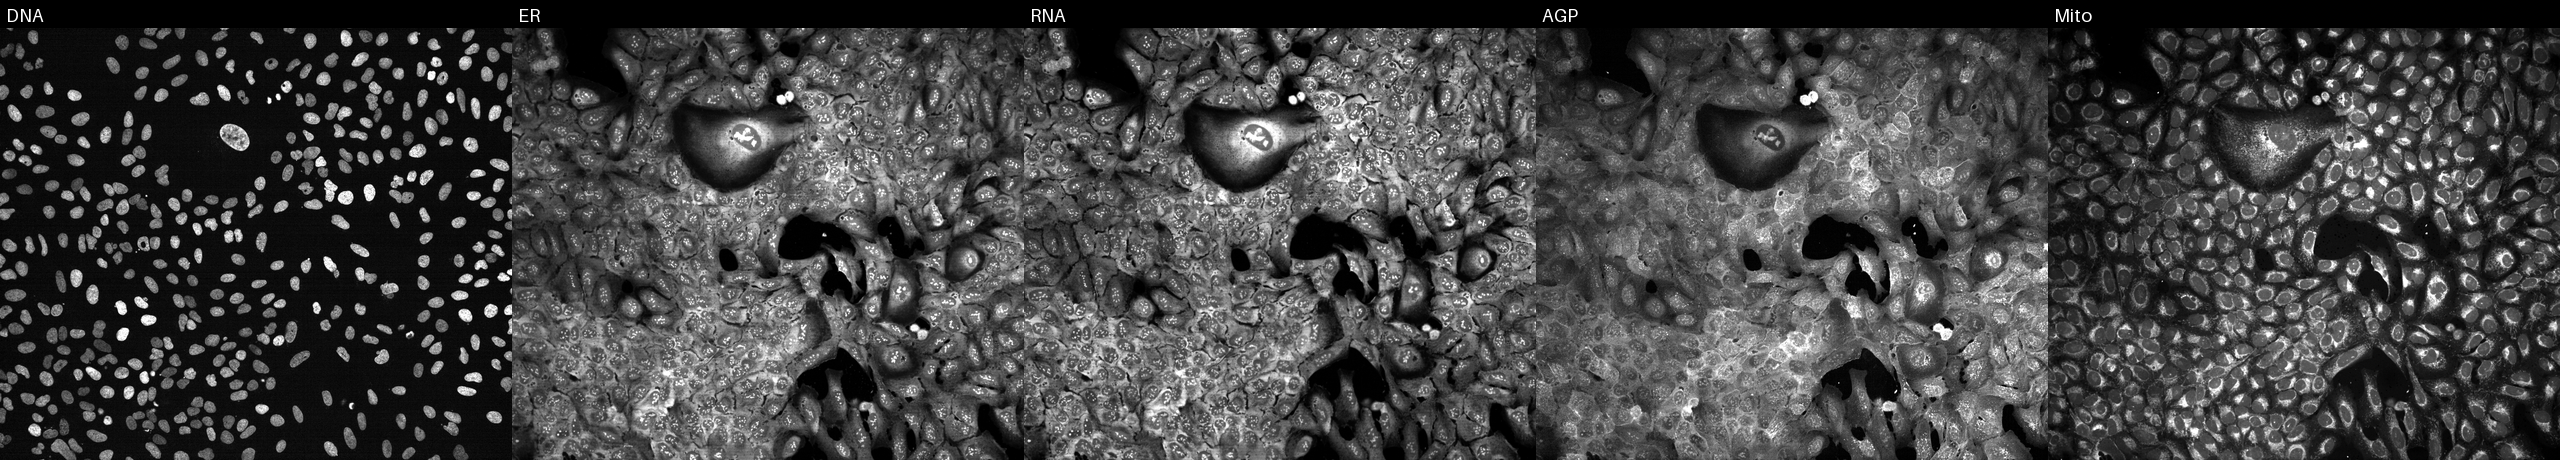
From left to right: DNA (nuclei); ER (endoplasmic reticulum); RNA (nucleoli and cytoplasmic RNA); AGP (actin cytoskeleton, Golgi, and plasma membrane); Mito (mitochondria). U2OS osteosarcoma cells with EXTL2 knocked out by CRISPR. Cell Painting assay, JUMP-CP dataset. Source 13, plate CP-CC9-R4-04, well H08.